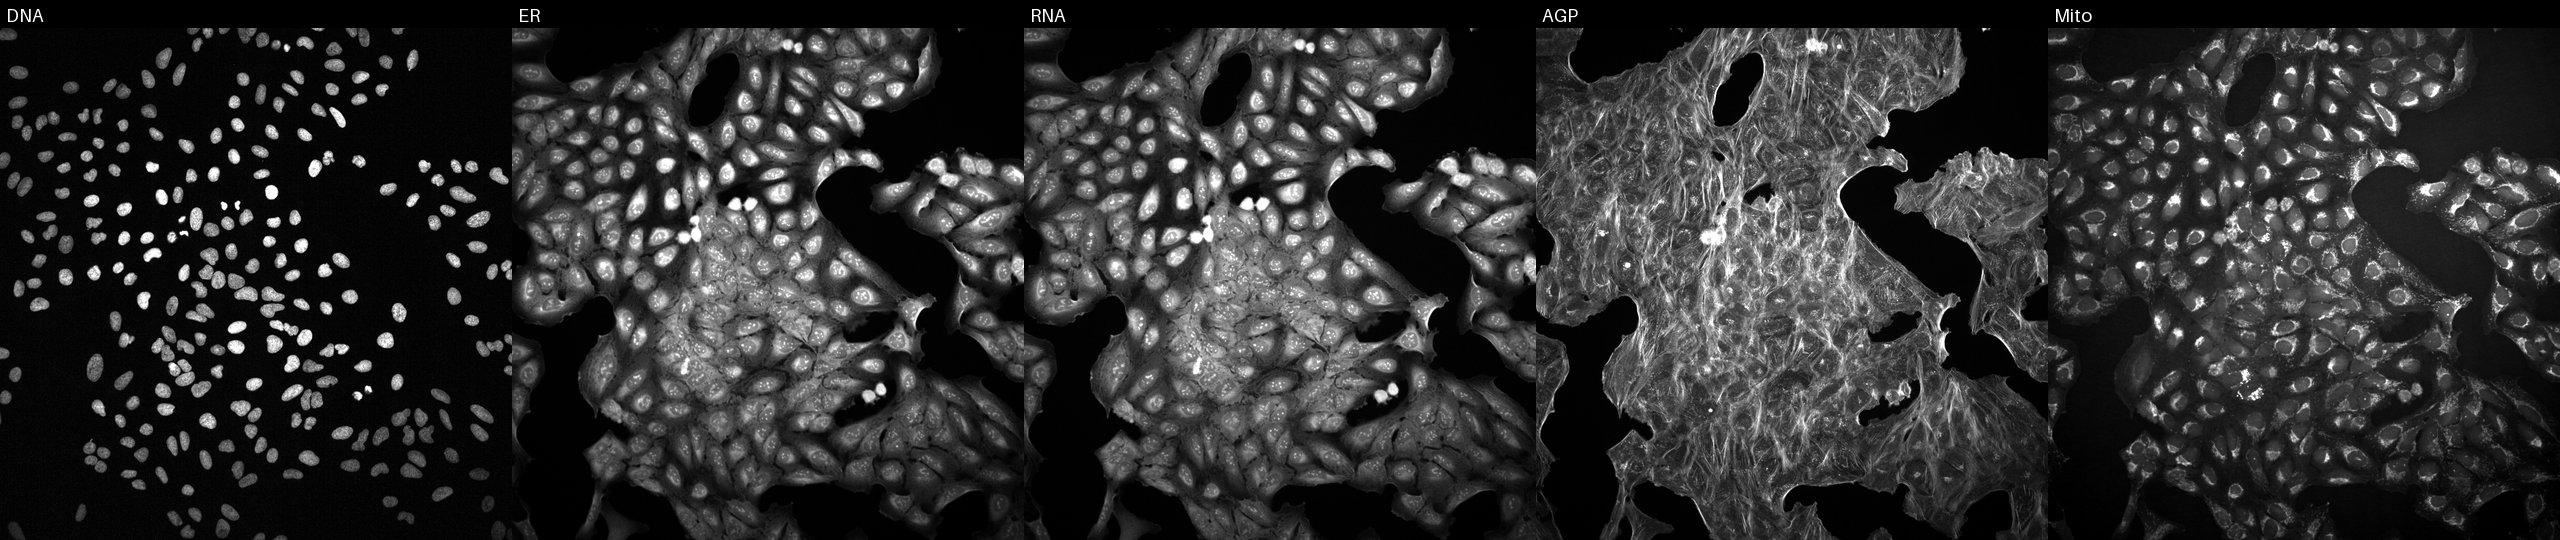
Five-channel Cell Painting image of U2OS cells with an unidentified perturbation (not annotated in JUMP metadata). The five panels, left to right, show DNA, ER, RNA, AGP, and Mito.